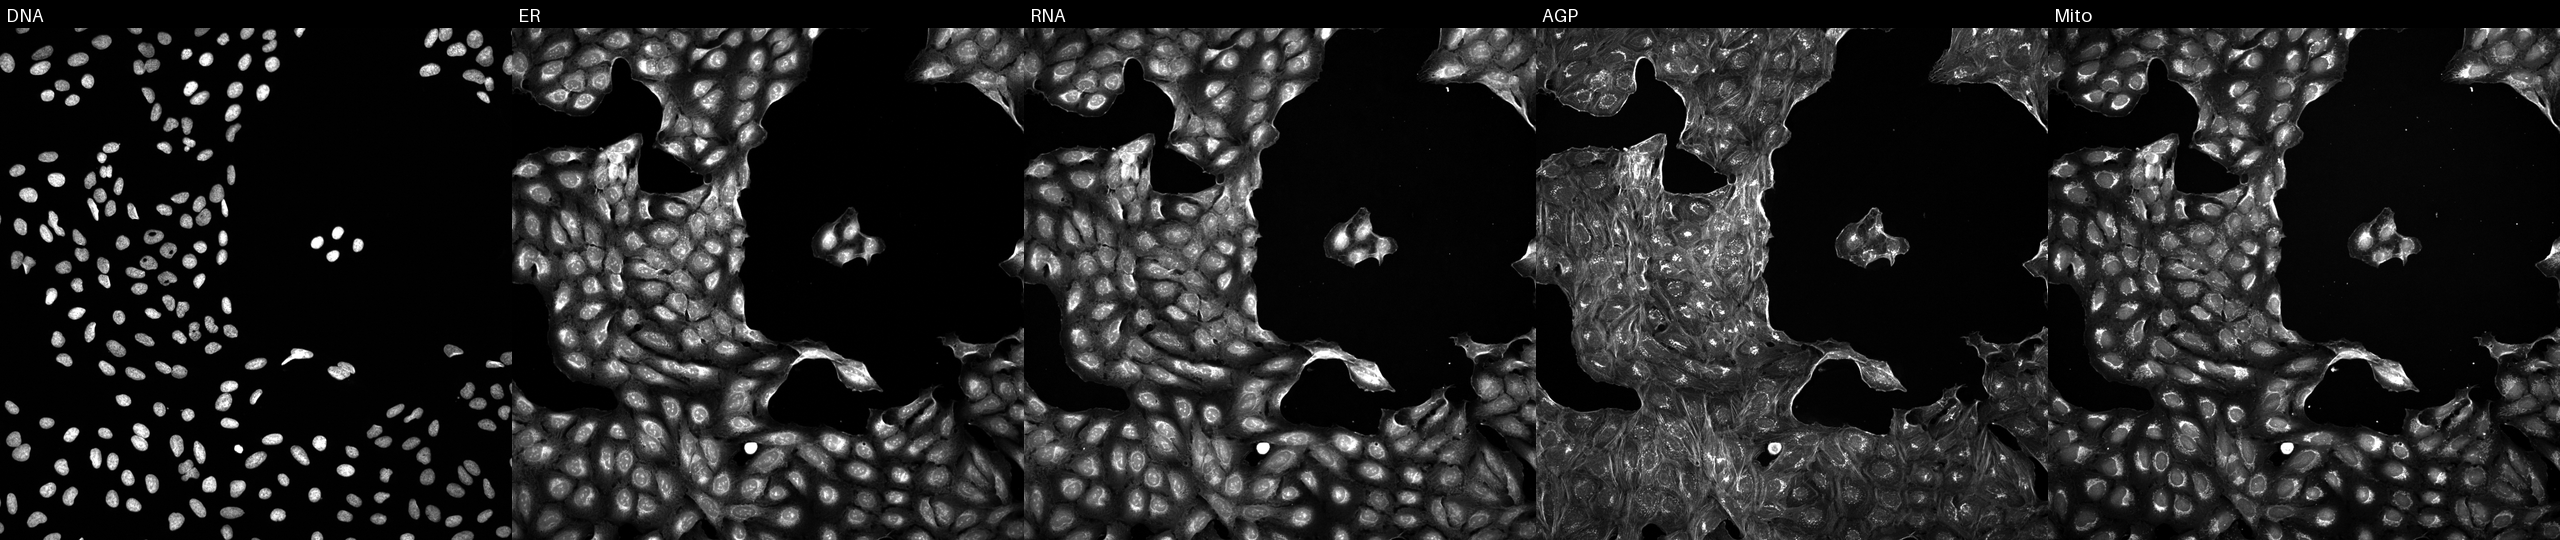
U2OS cells, Cell Painting assay, perturbed with a small-molecule compound (InChIKey IXXFSFDQFAVXEB-UHFFFAOYSA-N) (JUMP id JCP2022_038066). The five panels, left to right, show Hoechst 33342, concanavalin A, SYTO 14, phalloidin and WGA, MitoTracker. Each panel is percentile-stretched 16-bit fluorescence.